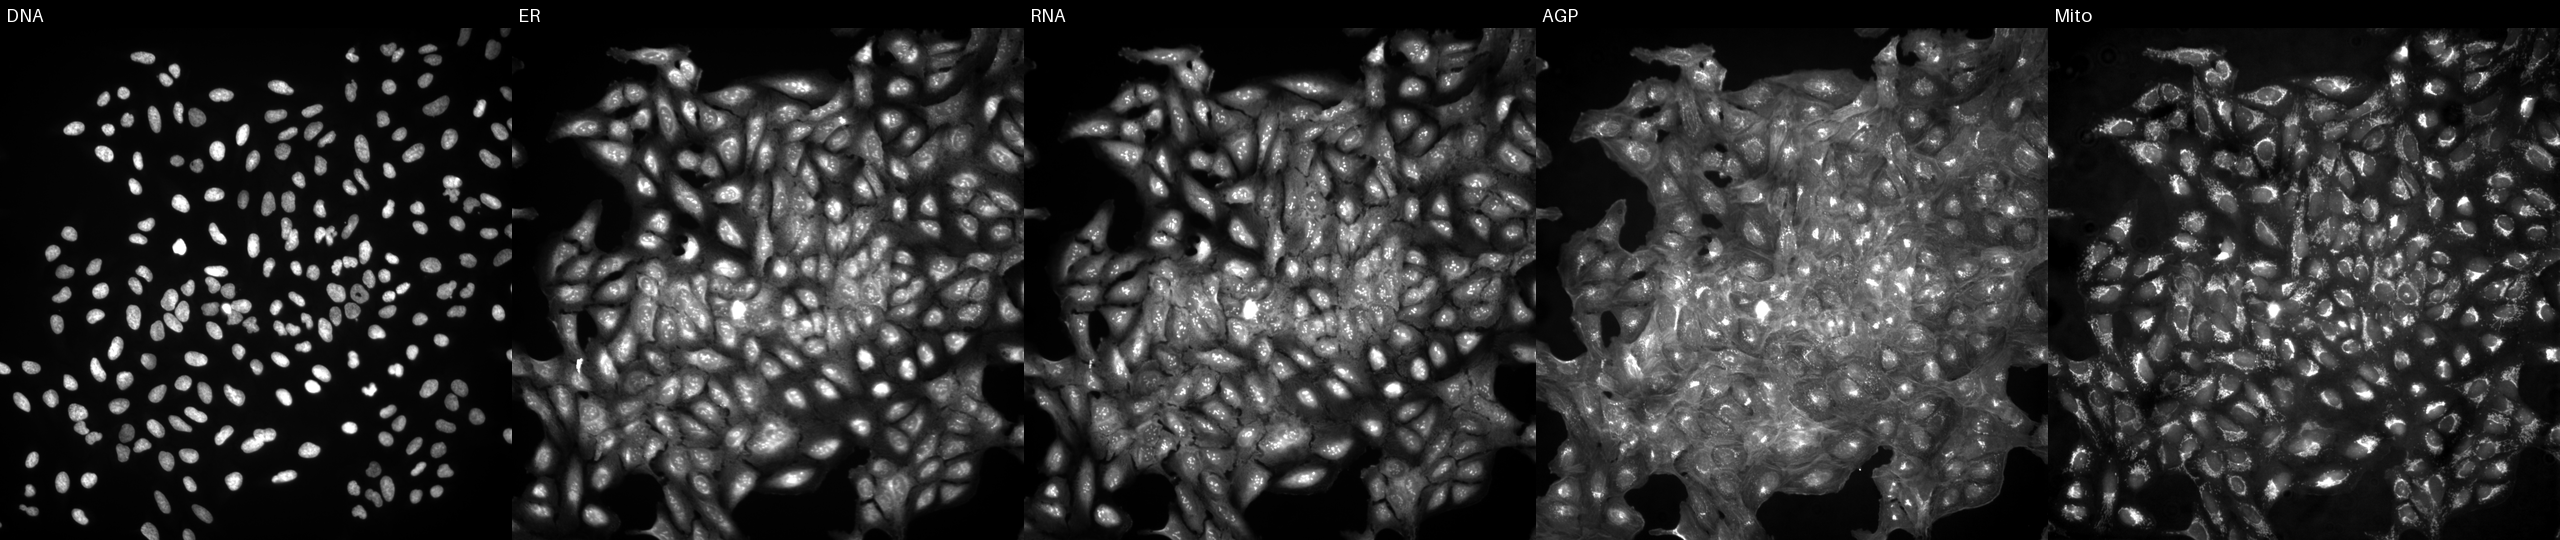
Five-channel Cell Painting image of U2OS cells untreated (empty-well control) (JUMP id JCP2022_999999). Panels show, left to right, Hoechst 33342, concanavalin A, SYTO 14, phalloidin and WGA, MitoTracker.